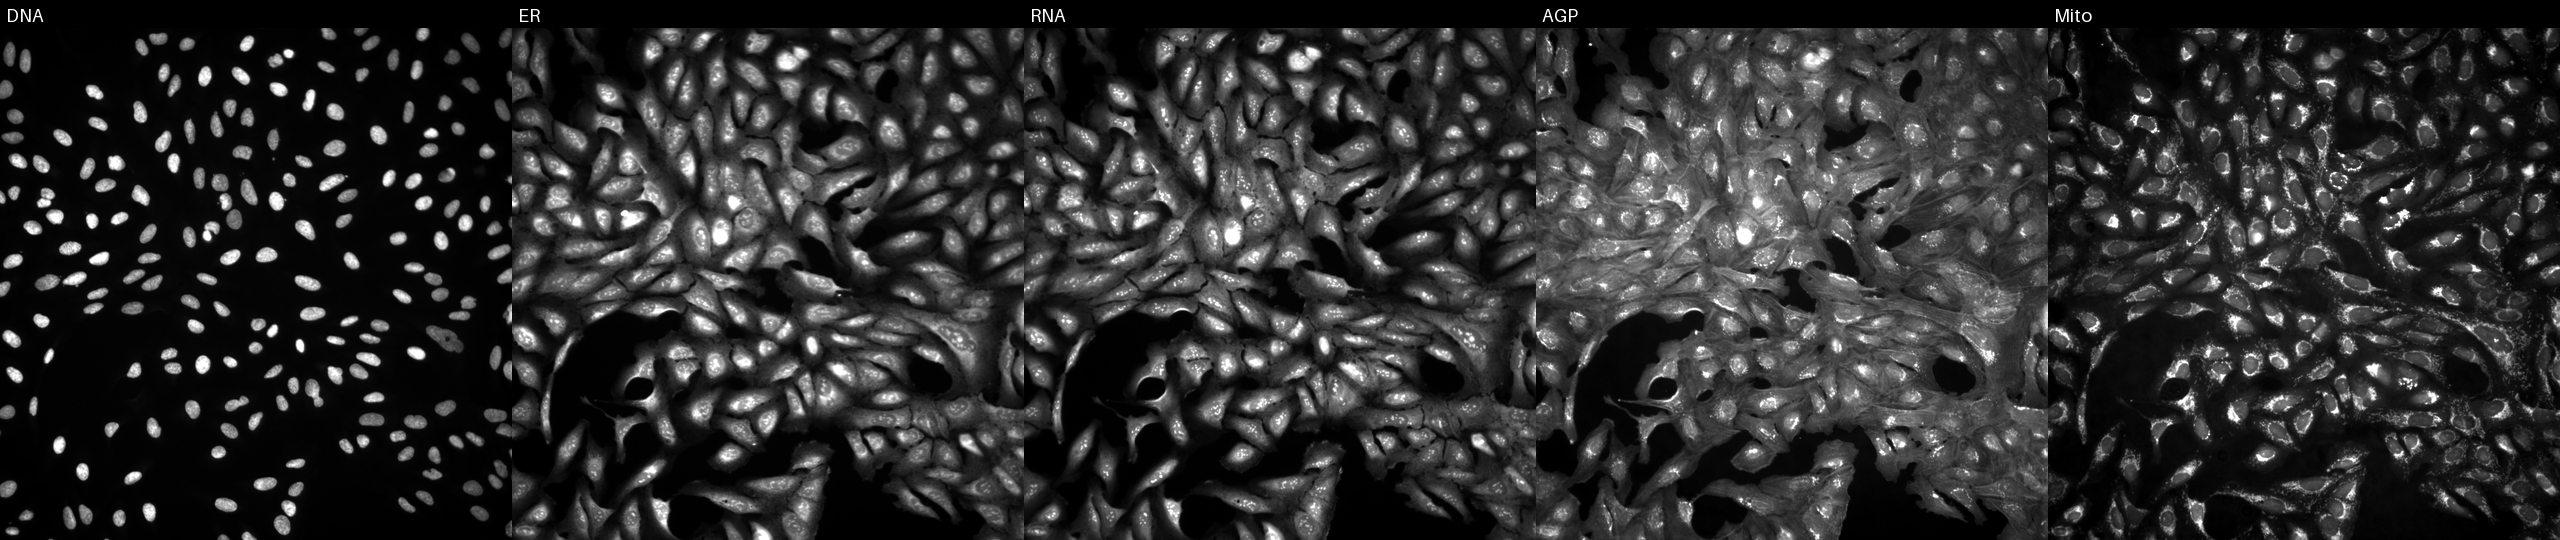
High-content fluorescence microscopy (Cell Painting). Cell line: U2OS. Perturbation: untreated (empty-well control) (JUMP id JCP2022_999999). The five panels, left to right, show DNA, ER, RNA, AGP, and Mito.